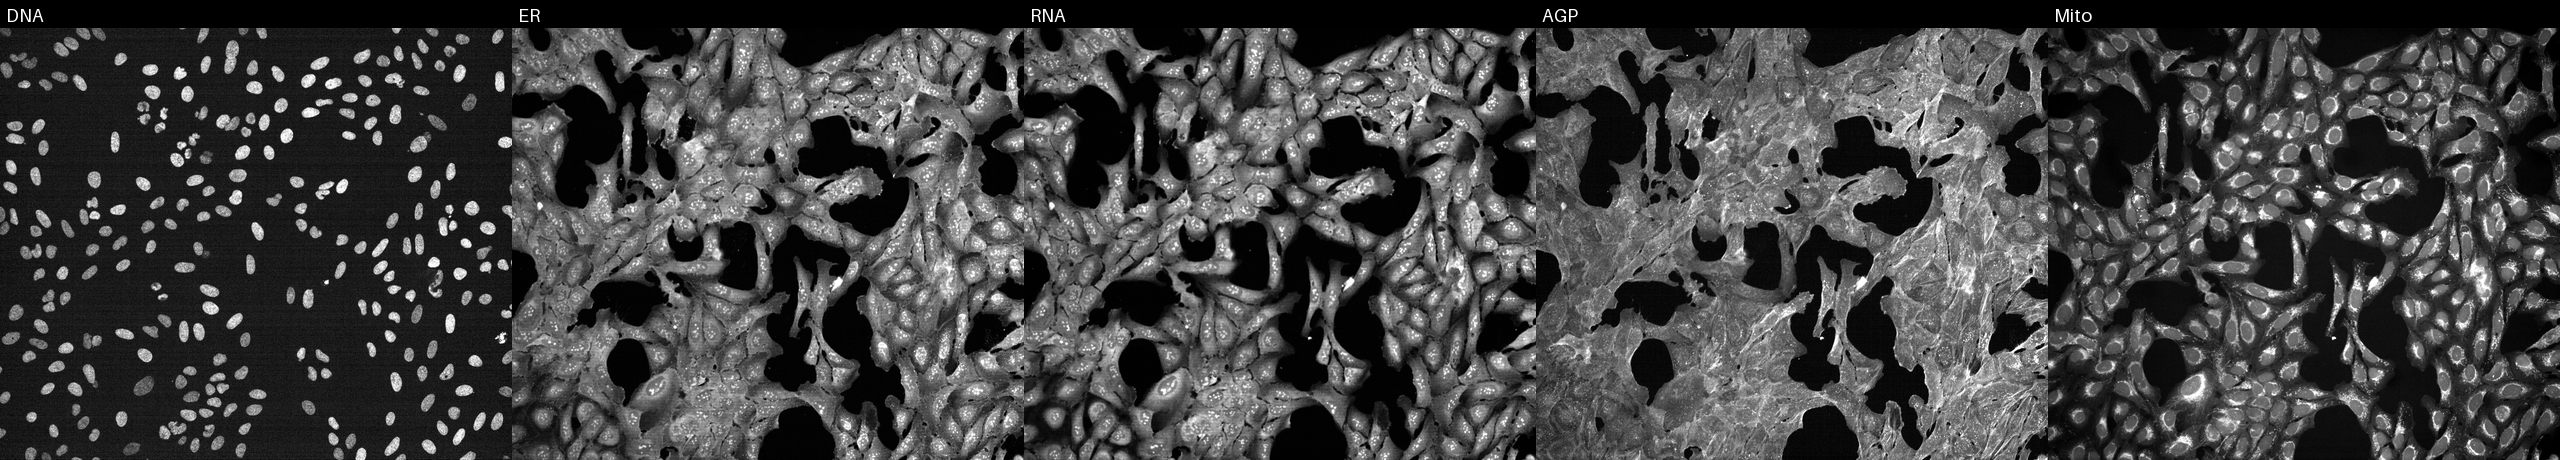
JUMP Cell Painting — TARGET2 plate. U2OS cells exposed to DMSO alone as a negative control. From left to right: DNA, ER, RNA, AGP, and Mito.